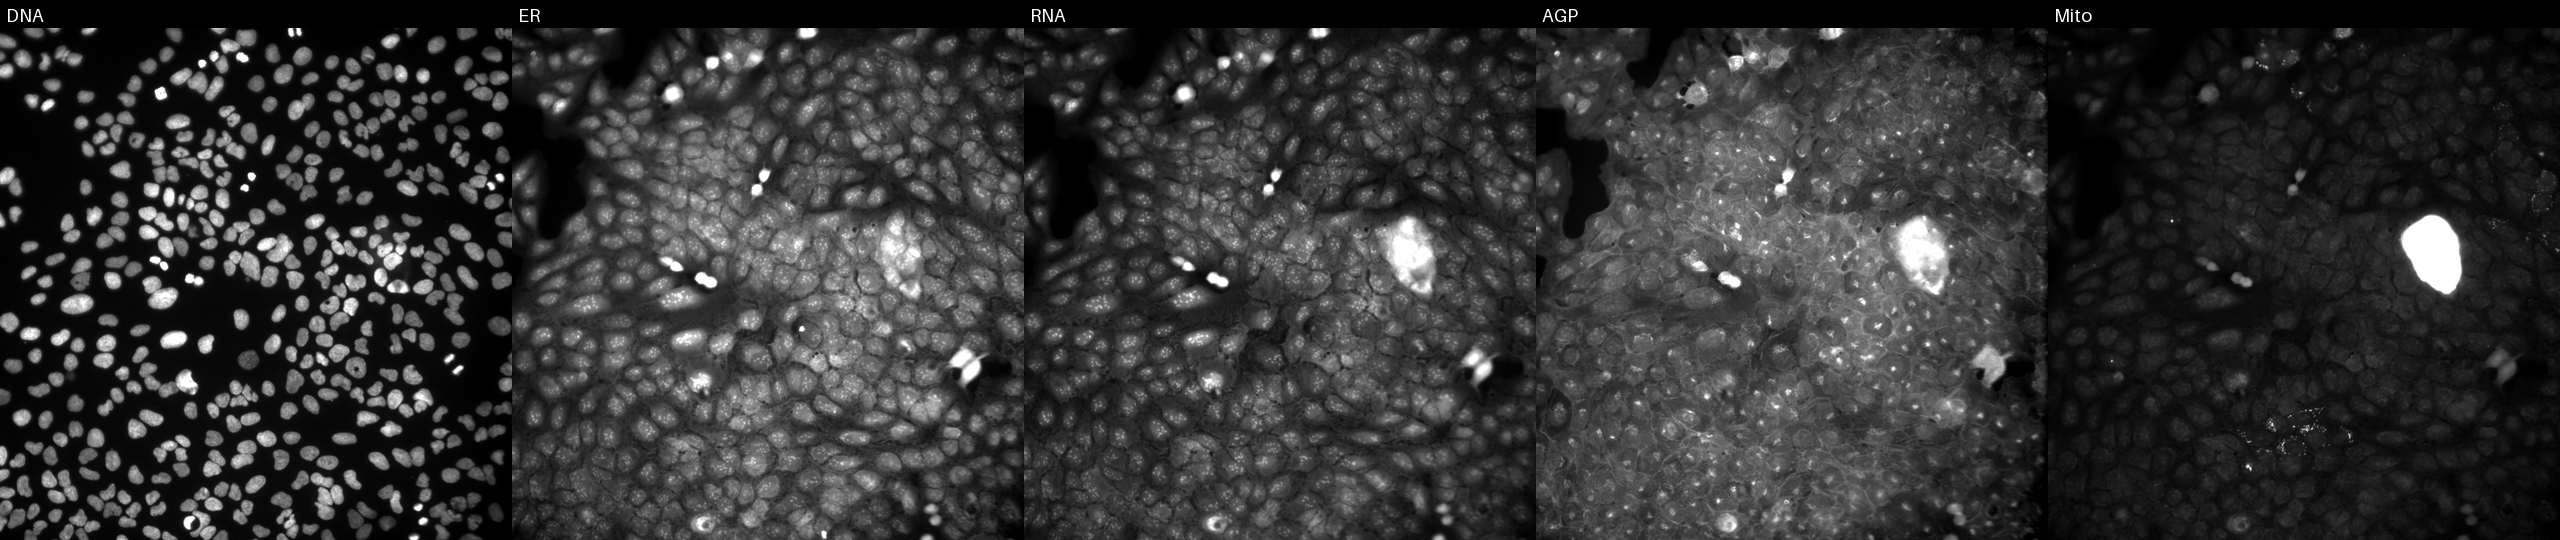
This image strip shows the five Cell Painting channels for a single field of U2OS cells exposed to a small-molecule compound (InChIKey AQPFXWDONFUCFG-UHFFFAOYSA-N) (JUMP id JCP2022_003177). From left to right: Hoechst 33342, concanavalin A, SYTO 14, phalloidin and WGA, MitoTracker.